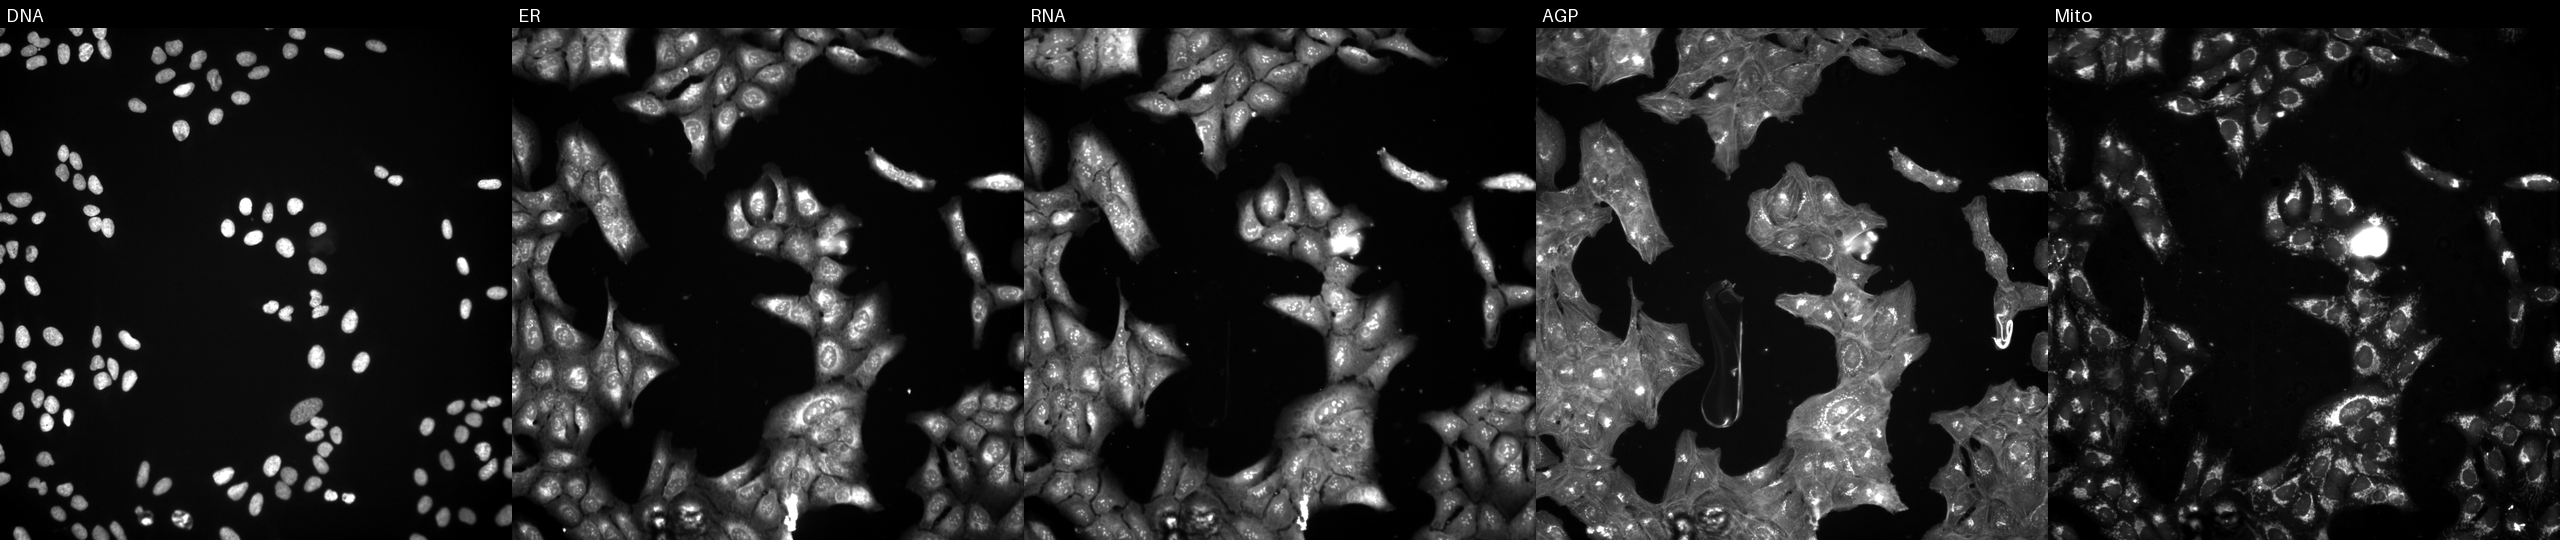
High-content fluorescence microscopy (Cell Painting). Cell line: U2OS. Perturbation: untreated (empty-well control). Panels show, left to right, DNA, ER, RNA, AGP, and Mito.